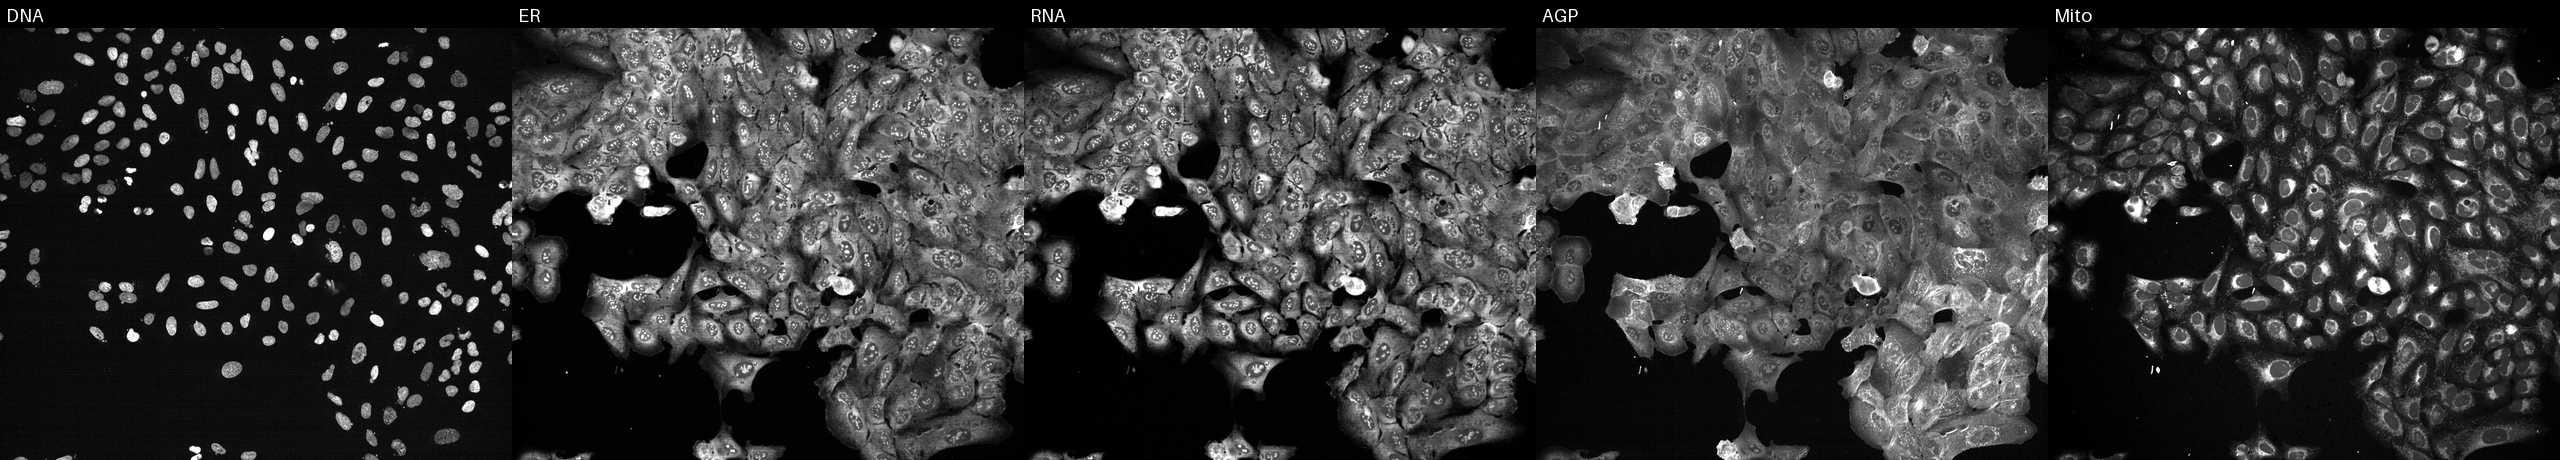
Five-channel Cell Painting image of U2OS cells following CRISPR knockout of KLRG1 (JUMP id JCP2022_803735). Channels (left→right): Hoechst 33342, concanavalin A, SYTO 14, phalloidin and WGA, MitoTracker. Source 13, plate CP-CC9-R2-01, well G19.